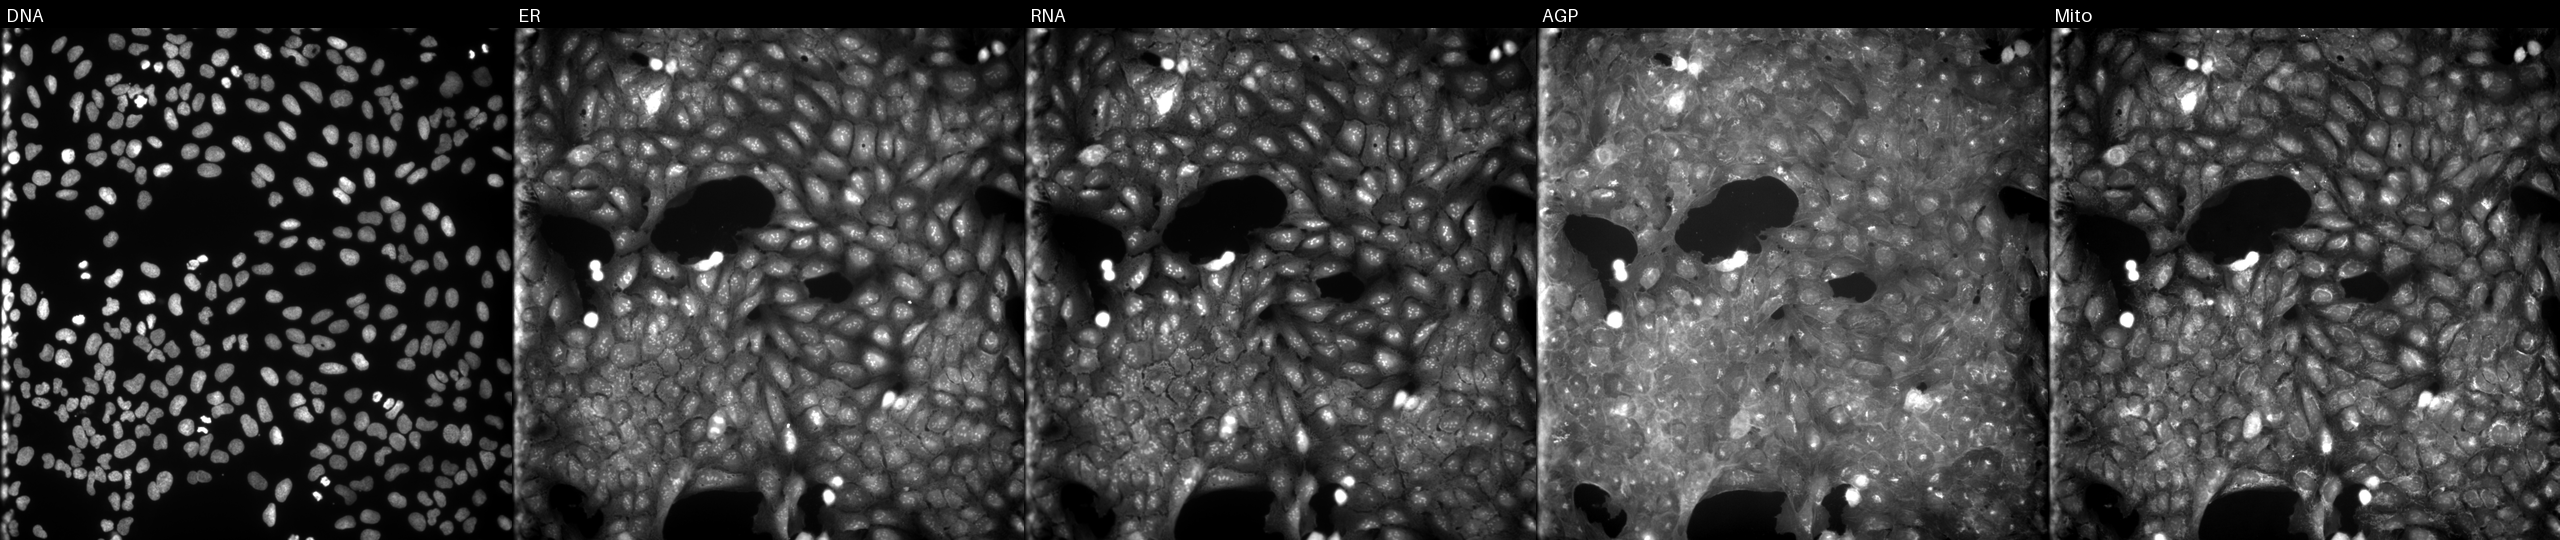
This image strip shows the five Cell Painting channels for a single field of U2OS cells treated with a small-molecule compound. Panels show, left to right, DNA, ER, RNA, AGP, and Mito.